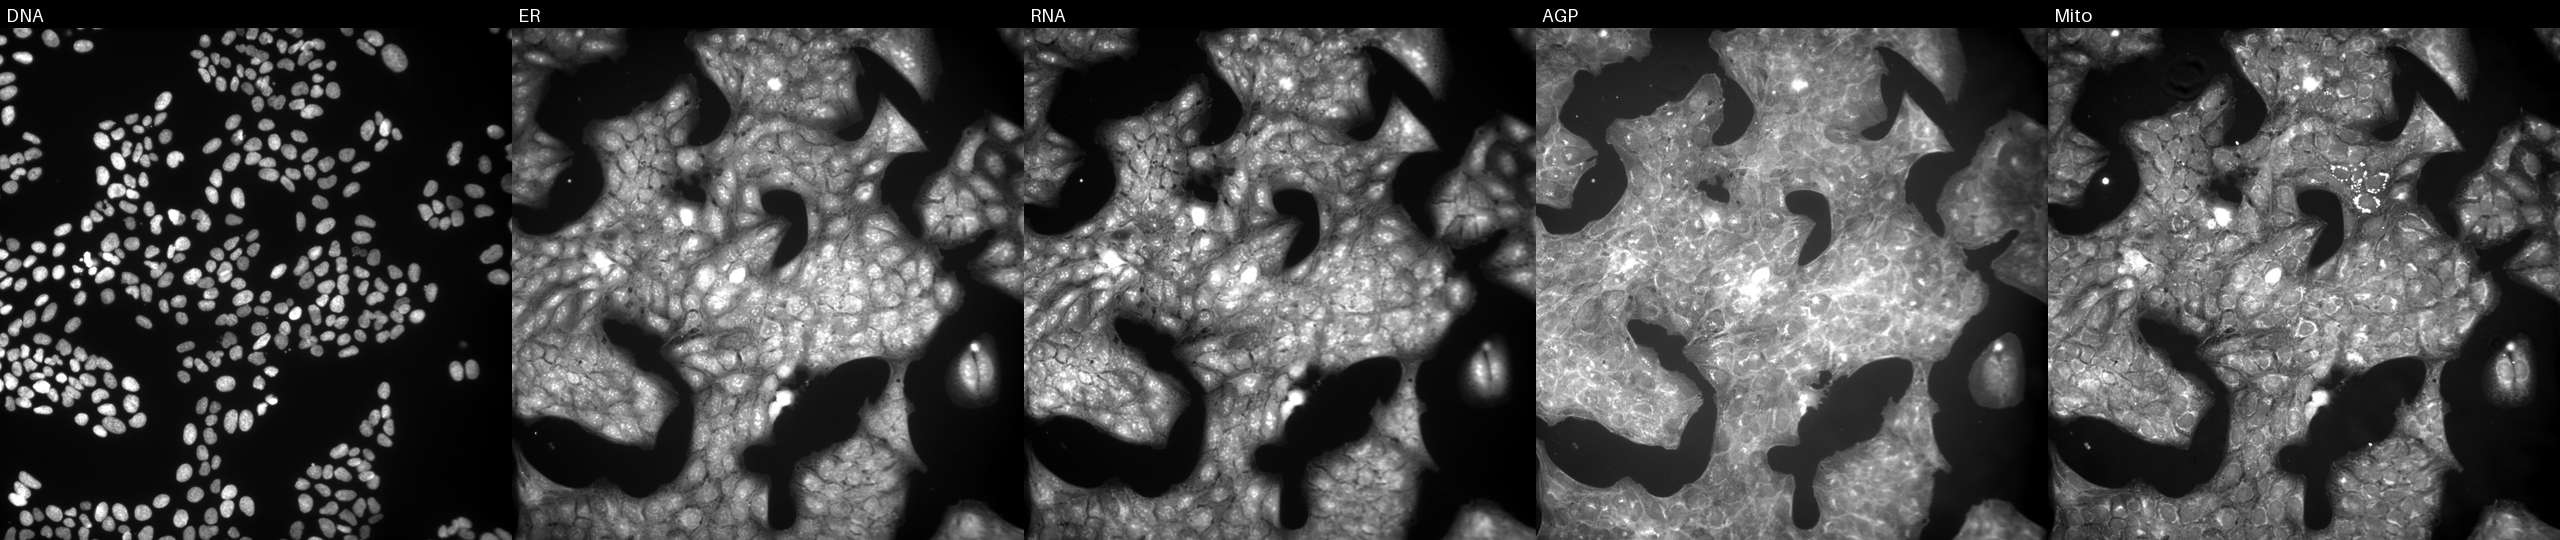
JUMP Cell Painting — COMPOUND plate. U2OS cells treated with a small-molecule compound (InChIKey IBCXZJCWDGCXQT-UHFFFAOYSA-N) [SMILES: c1ccc(-c2[nH]ncc2-c2ccnc3ccccc23)nc1]. From left to right: DNA (nuclei); ER (endoplasmic reticulum); RNA (nucleoli and cytoplasmic RNA); AGP (actin cytoskeleton, Golgi, and plasma membrane); Mito (mitochondria). Source 9, plate GR00003381, well M48.